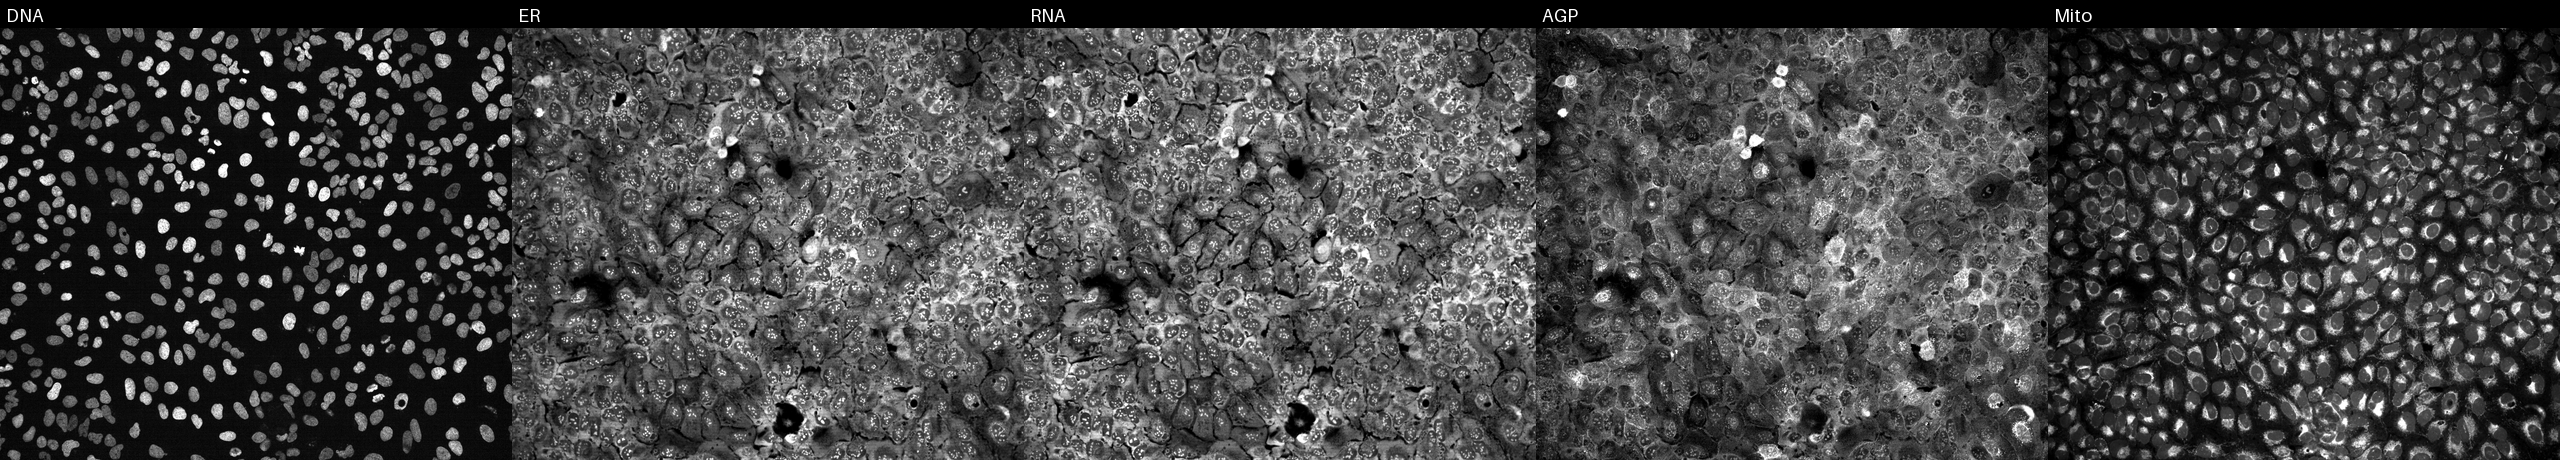
Five-channel Cell Painting image of U2OS cells following CRISPR knockout of HAGHL (JUMP id JCP2022_803012). Channels (left→right): DNA, ER, RNA, AGP, and Mito.